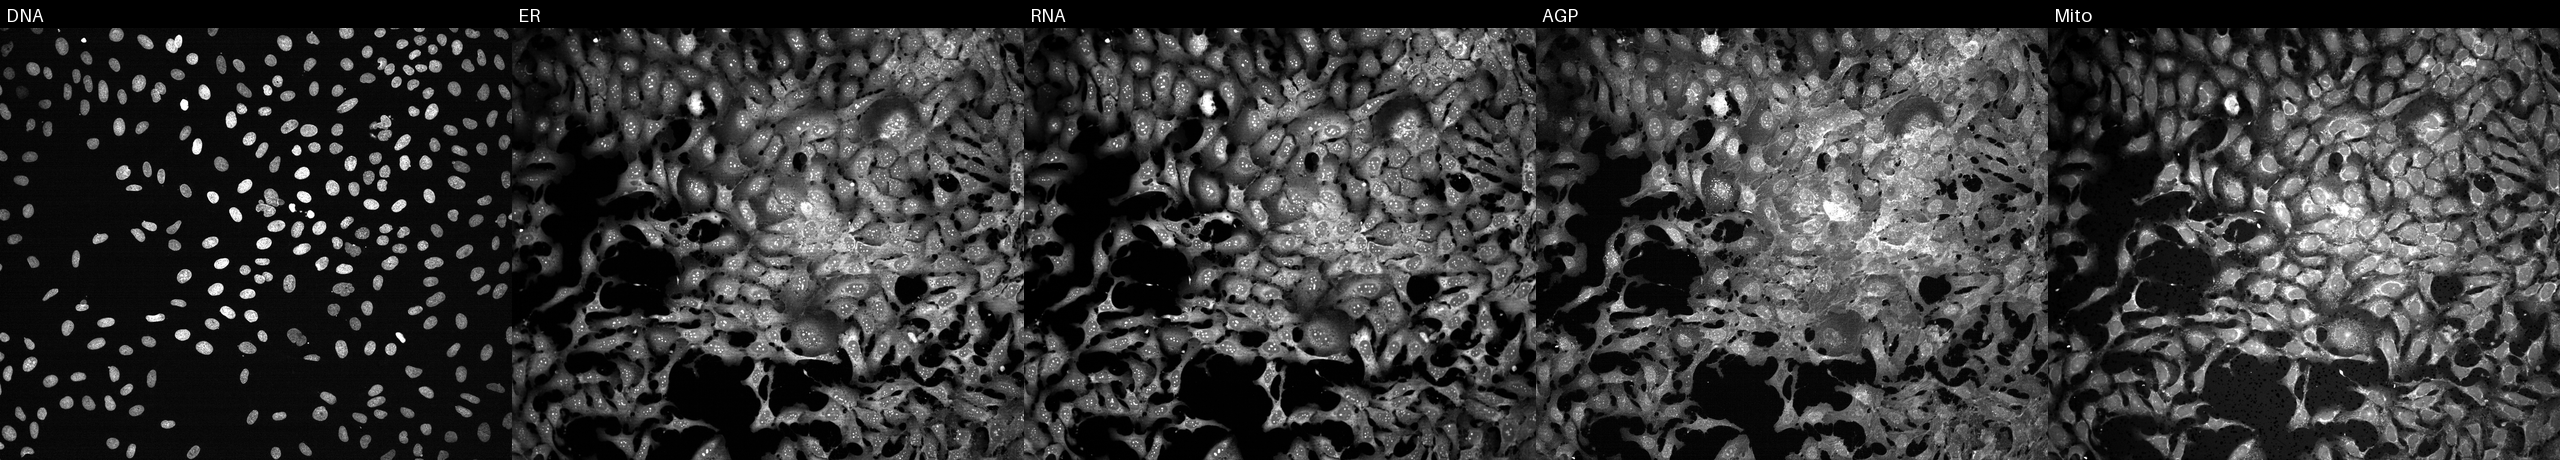
JUMP Cell Painting — CRISPR plate. U2OS cells treated with FK-866 (positive-control compound). Panels show, left to right, DNA, ER, RNA, AGP, and Mito. Source 13, plate CP-CC9-R5-01, well A24.